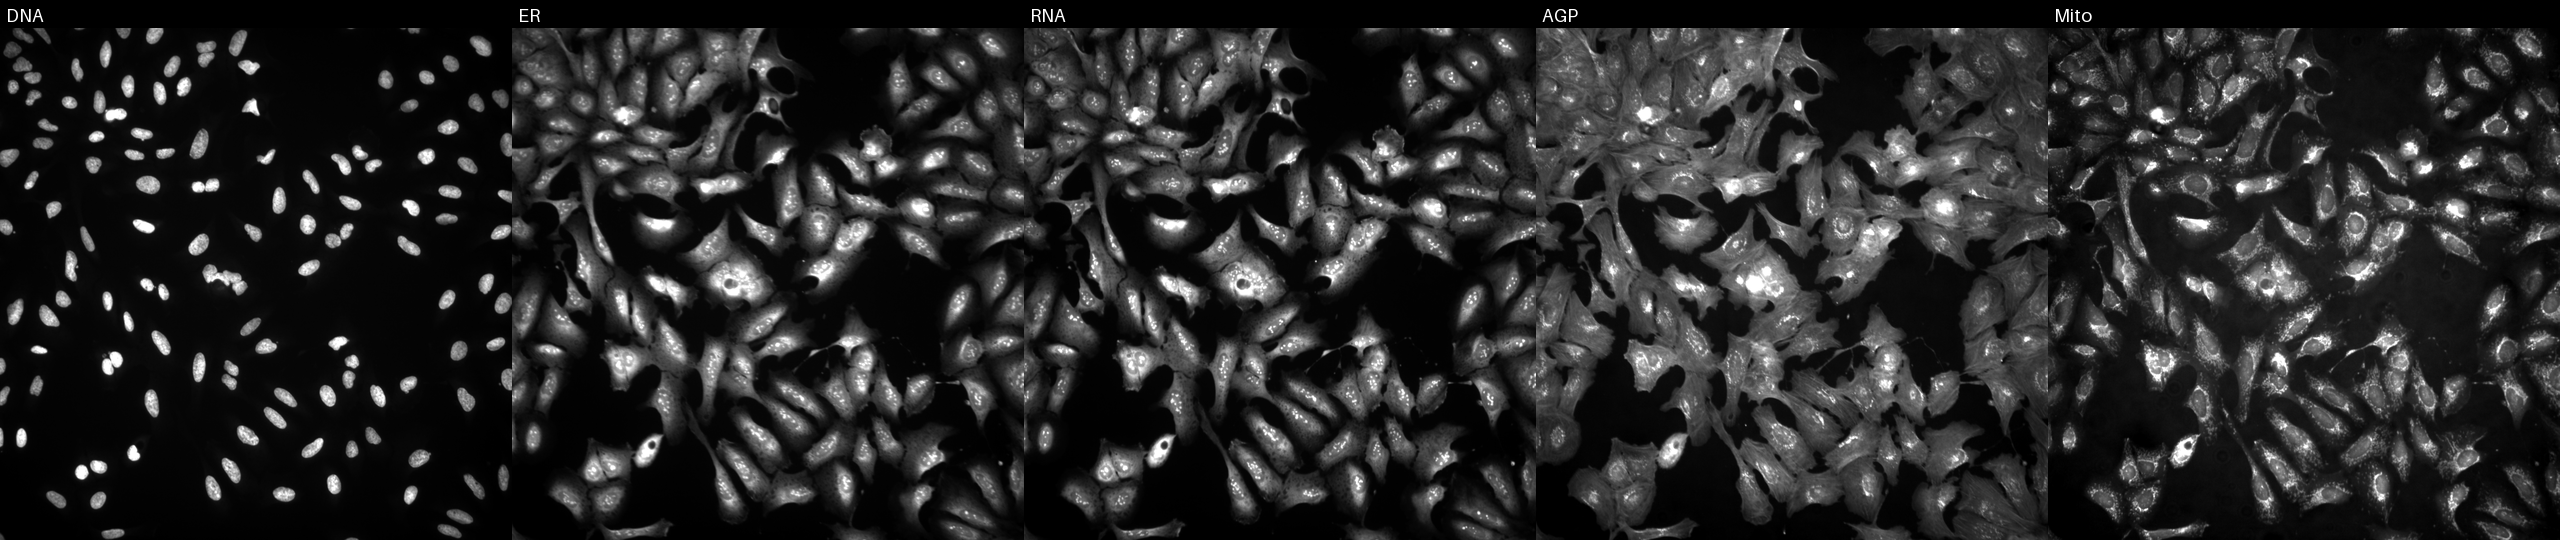
This image strip shows the five Cell Painting channels for a single field of U2OS cells transduced with an ORF construct for GPR4. Panels show, left to right, DNA, ER, RNA, AGP, and Mito.